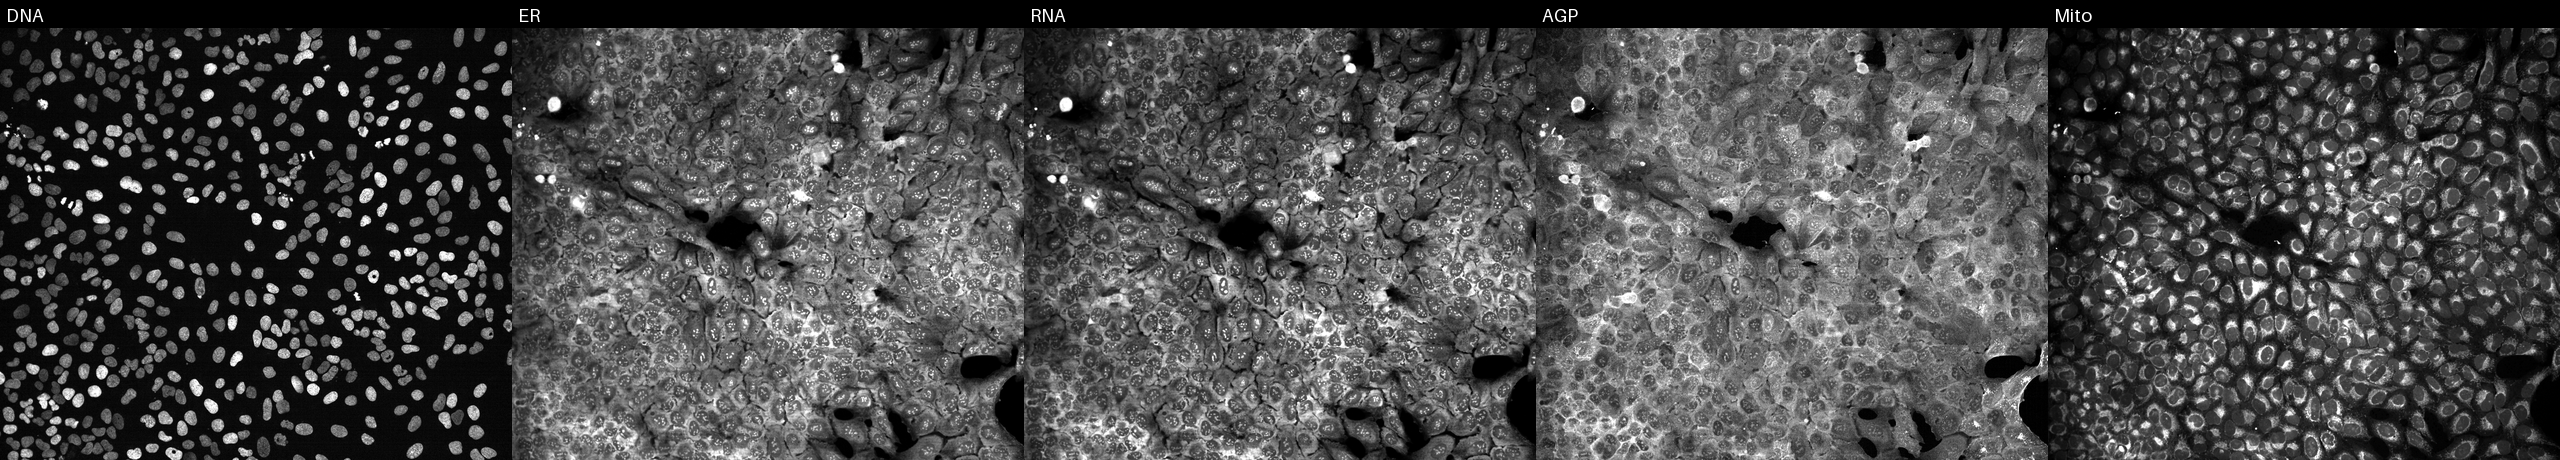
Panels show, left to right, Hoechst 33342, concanavalin A, SYTO 14, phalloidin and WGA, MitoTracker. U2OS osteosarcoma cells following CRISPR knockout of XYLT1. Cell Painting assay, JUMP-CP dataset.